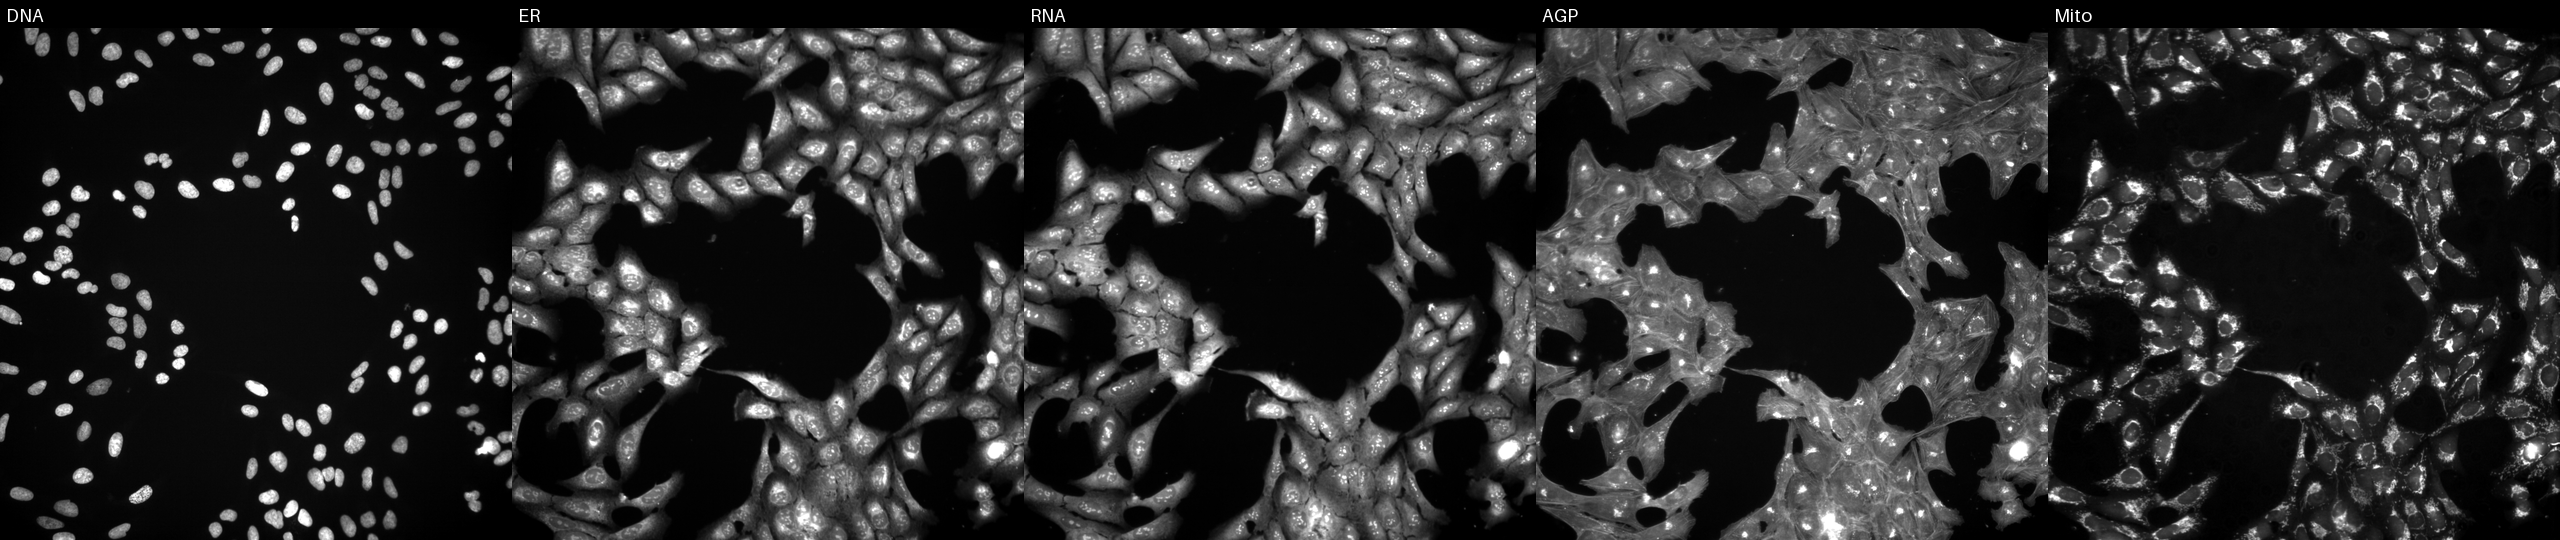
High-content fluorescence microscopy (Cell Painting). Cell line: U2OS. Perturbation: exposed to a small-molecule compound (InChIKey VAPPDBCEXXEYLV-UHFFFAOYSA-N). Channels (left→right): DNA (nuclei); ER (endoplasmic reticulum); RNA (nucleoli and cytoplasmic RNA); AGP (actin cytoskeleton, Golgi, and plasma membrane); Mito (mitochondria). Source 3, plate BR5867a3, well G04.